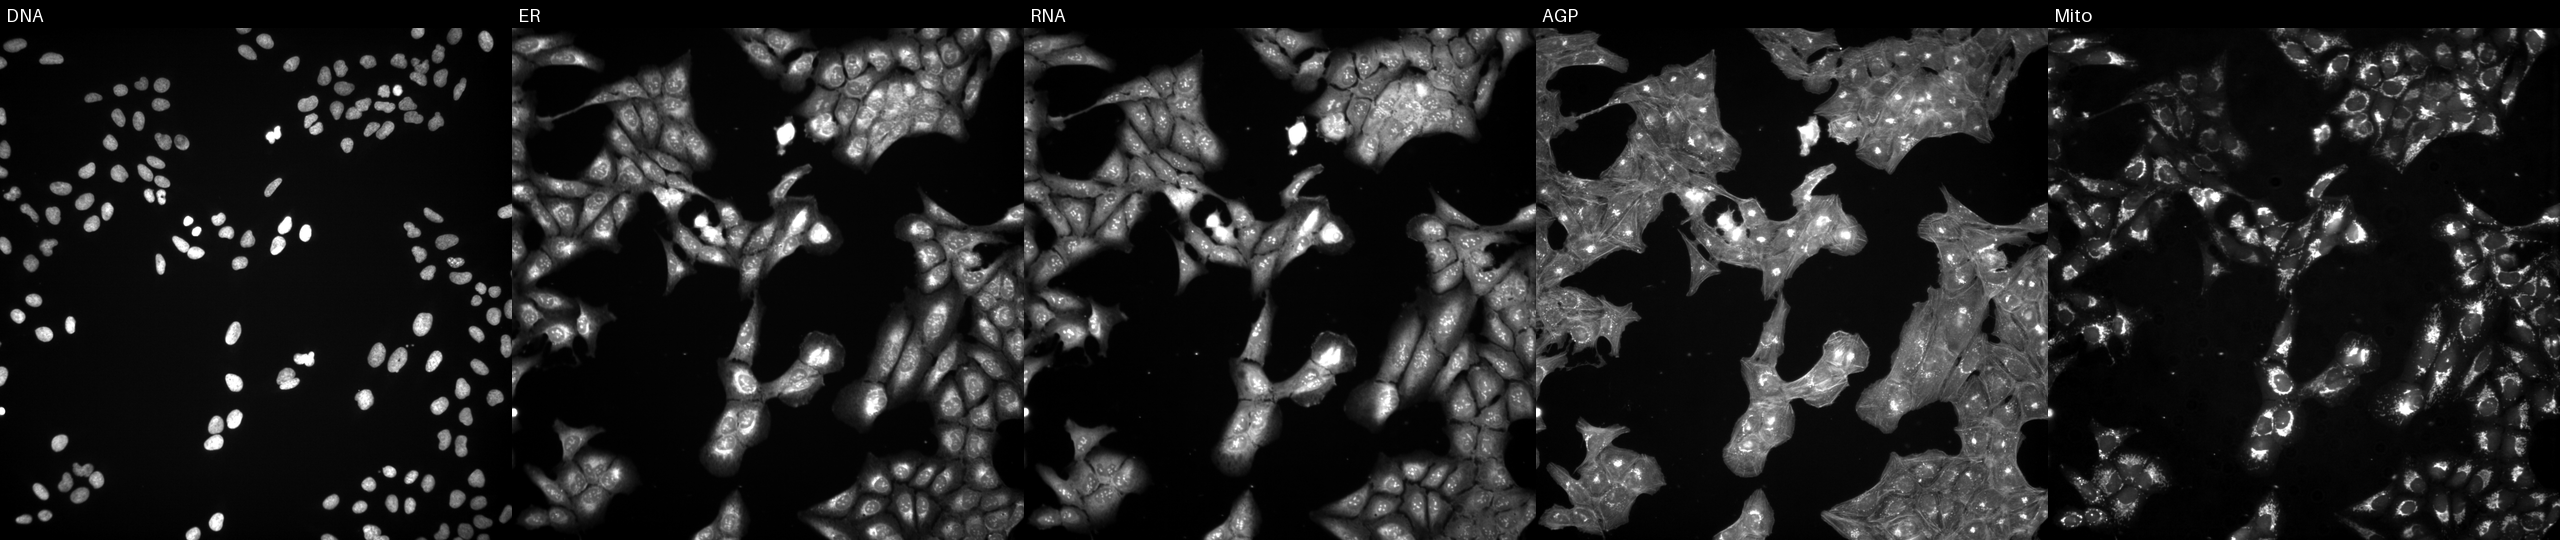
JUMP Cell Painting — COMPOUND plate. U2OS cells treated with a small-molecule compound (InChIKey BNYXNLZCIMWGSD-UHFFFAOYSA-N) [SMILES: CCOC(=O)C1C(C)=NC(=O)NC1c1ccc2c(c1)OCO2] (JUMP id JCP2022_007561). Panels show, left to right, DNA, ER, RNA, AGP, and Mito.